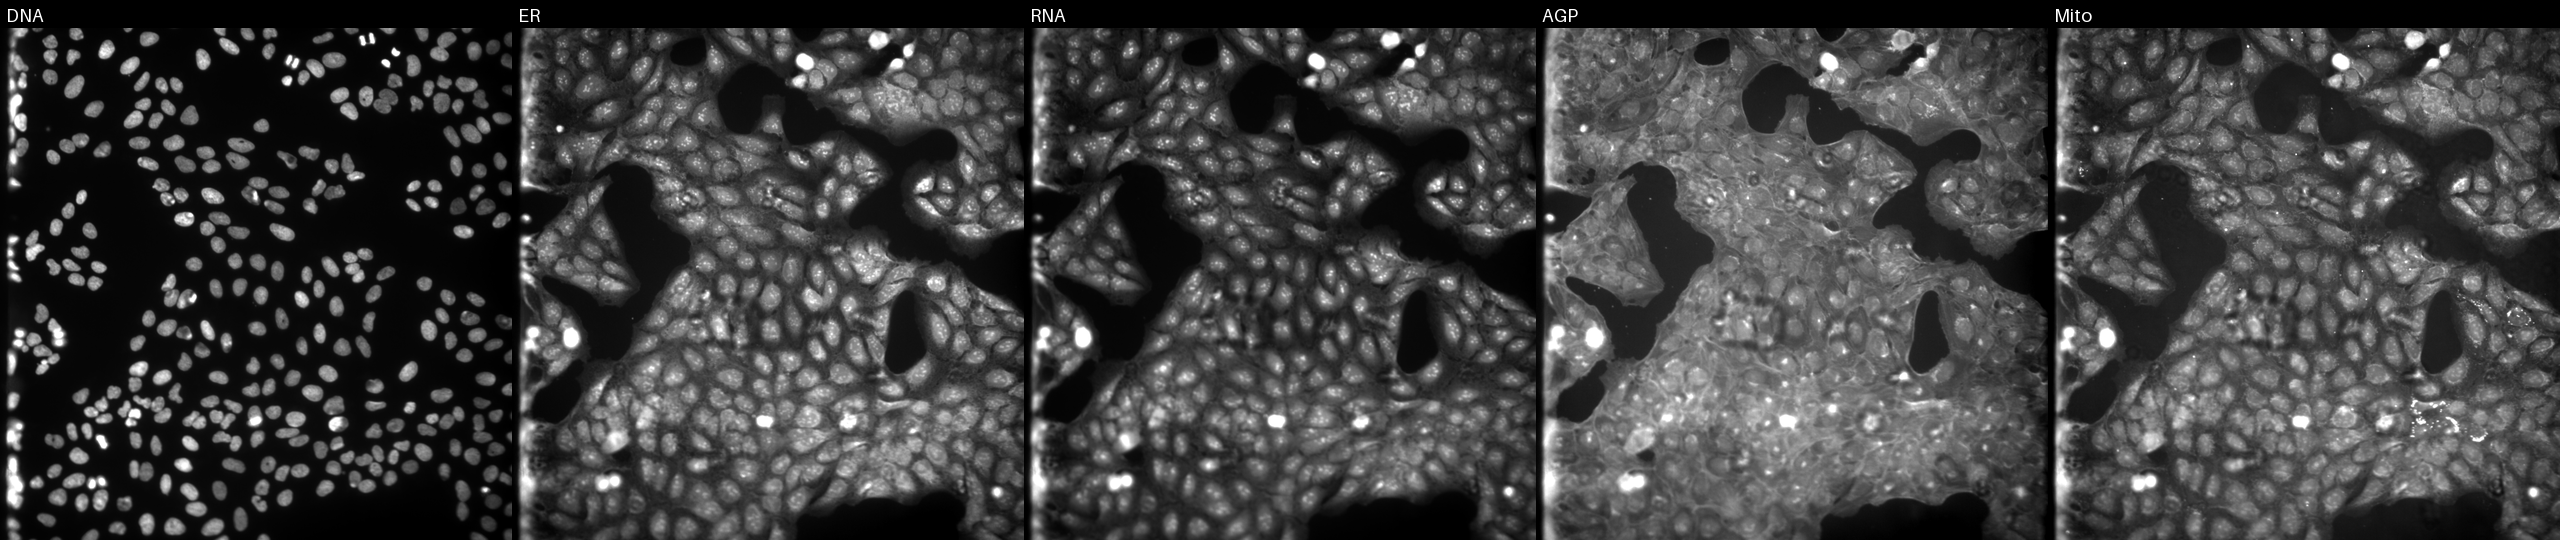
High-content fluorescence microscopy (Cell Painting). Cell line: U2OS. Perturbation: exposed to a small-molecule compound [SMILES: Cc1cc(C)c(C(=O)CC2(O)C(=O)Nc3ccc(Cl)cc32)c(C)c1]. From left to right: DNA (nuclei); ER (endoplasmic reticulum); RNA (nucleoli and cytoplasmic RNA); AGP (actin cytoskeleton, Golgi, and plasma membrane); Mito (mitochondria).